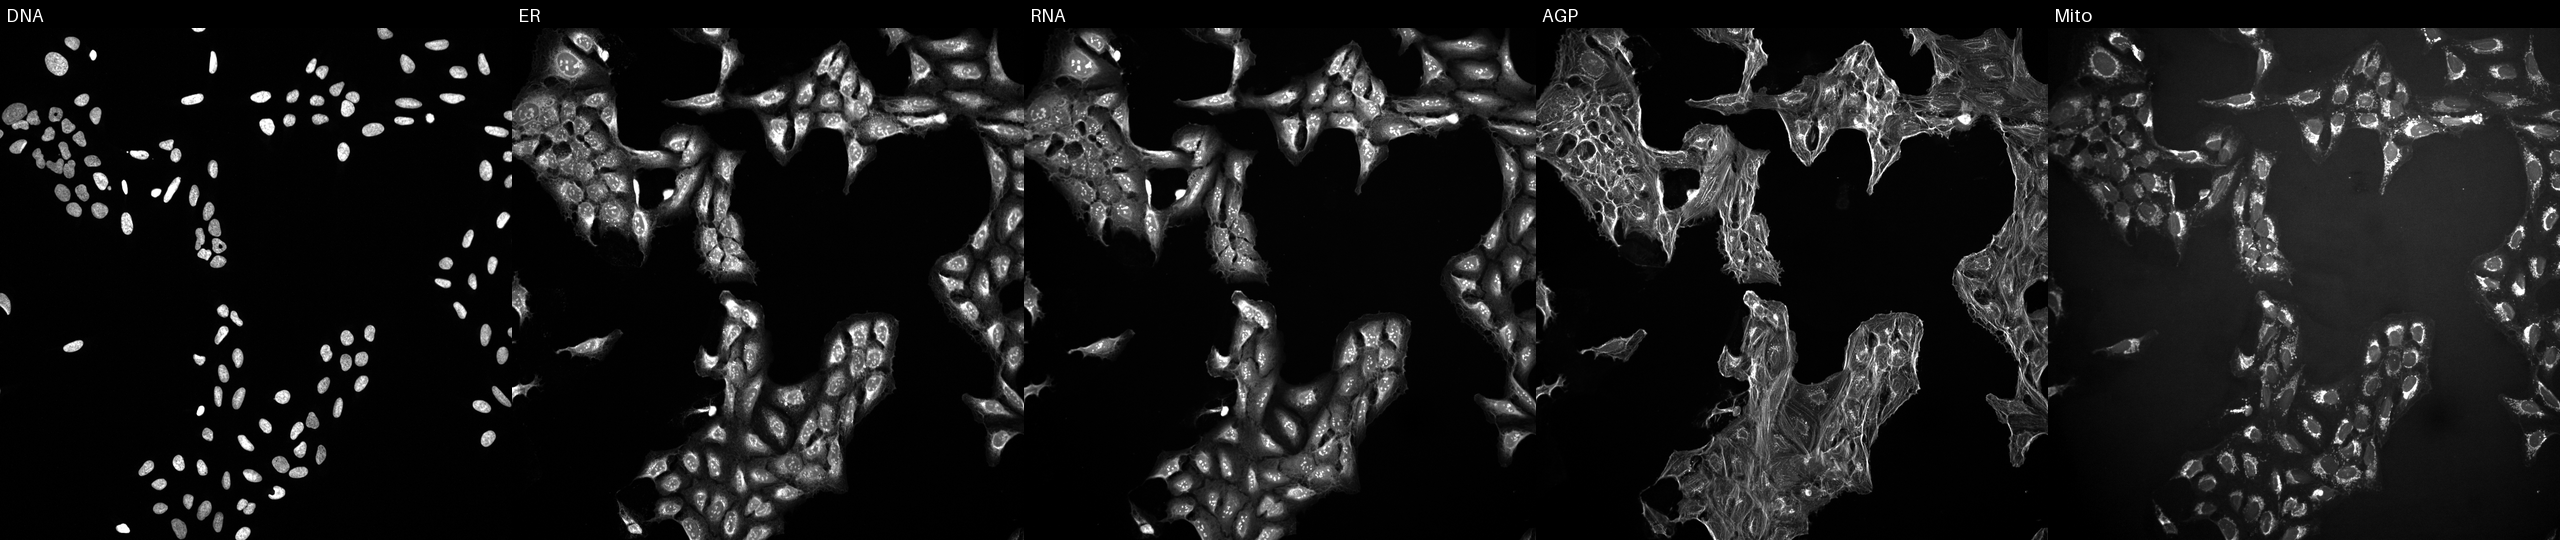
JUMP Cell Painting — TARGET2 plate. U2OS cells treated with a small-molecule compound. The five panels, left to right, show DNA, ER, RNA, AGP, and Mito. Source 10, plate Dest210727-153003, well H10.